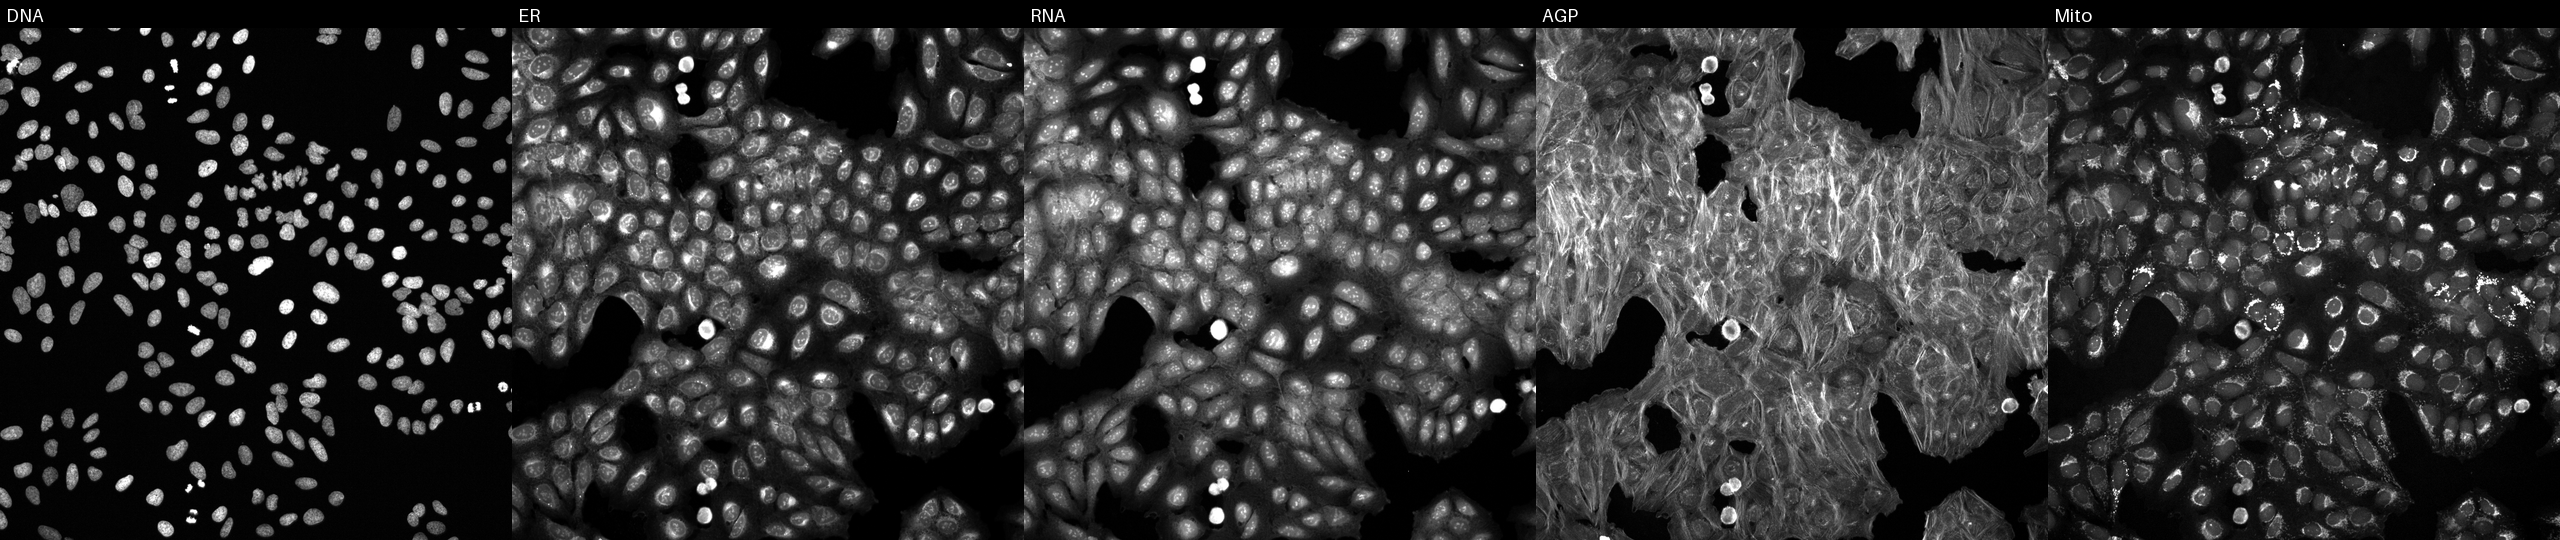
JUMP Cell Painting — COMPOUND plate. U2OS cells exposed to a small-molecule compound (InChIKey DXZVJDWWVYNWAU-UHFFFAOYSA-N) (JUMP id JCP2022_018902). From left to right: DNA, ER, RNA, AGP, and Mito.